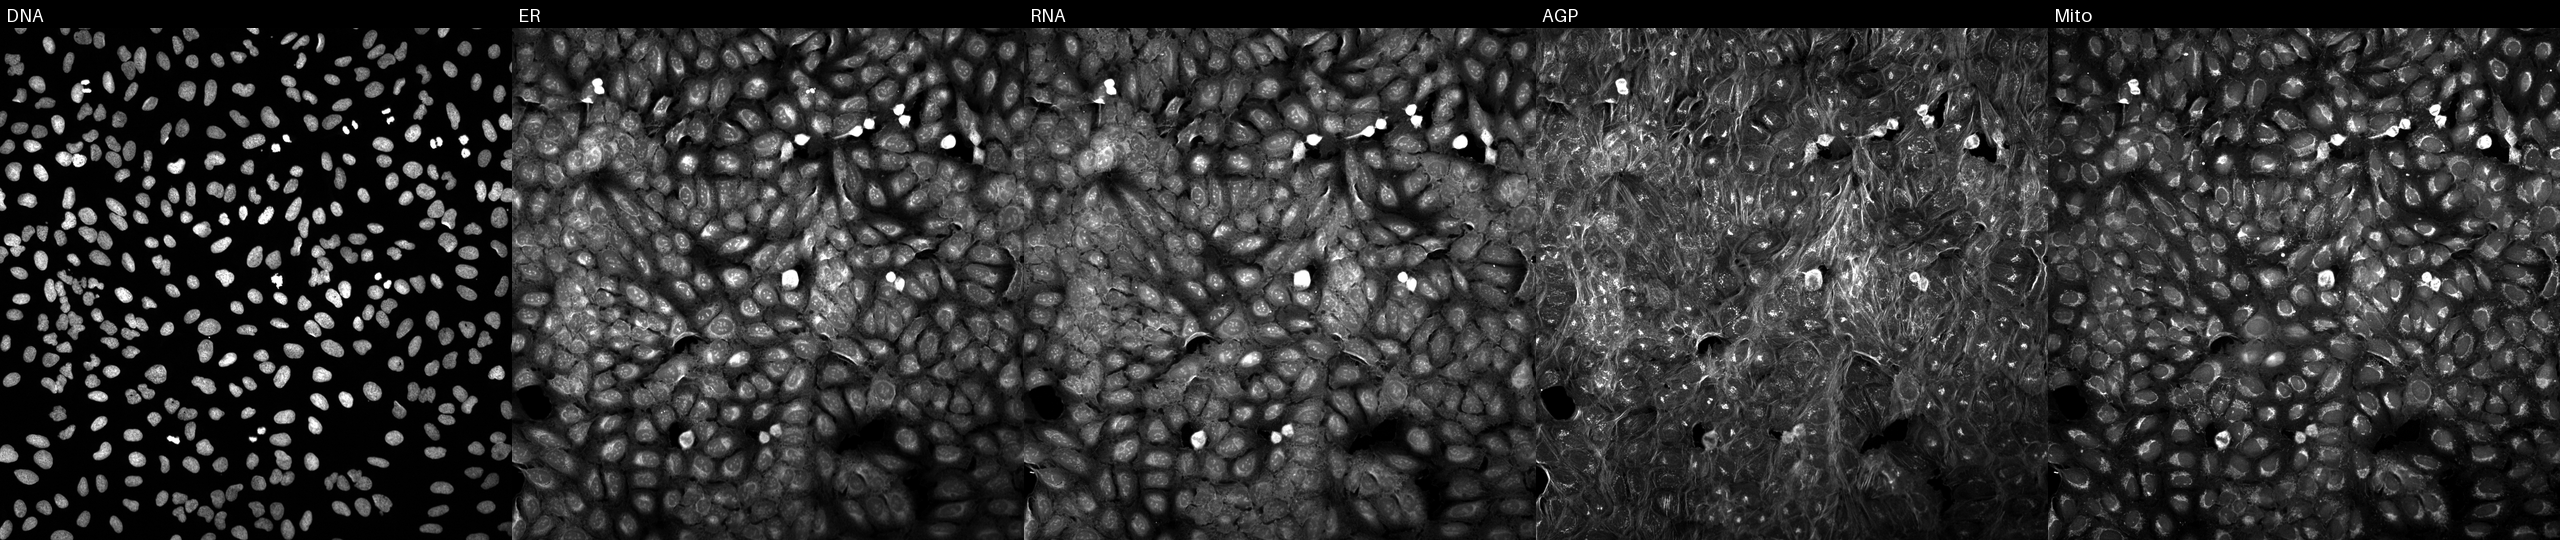
U2OS cells, Cell Painting assay, treated with a small-molecule compound (InChIKey KJFMBFZCATUALV-UHFFFAOYSA-N). From left to right: DNA (nuclei); ER (endoplasmic reticulum); RNA (nucleoli and cytoplasmic RNA); AGP (actin cytoskeleton, Golgi, and plasma membrane); Mito (mitochondria). Each panel is percentile-stretched 16-bit fluorescence.